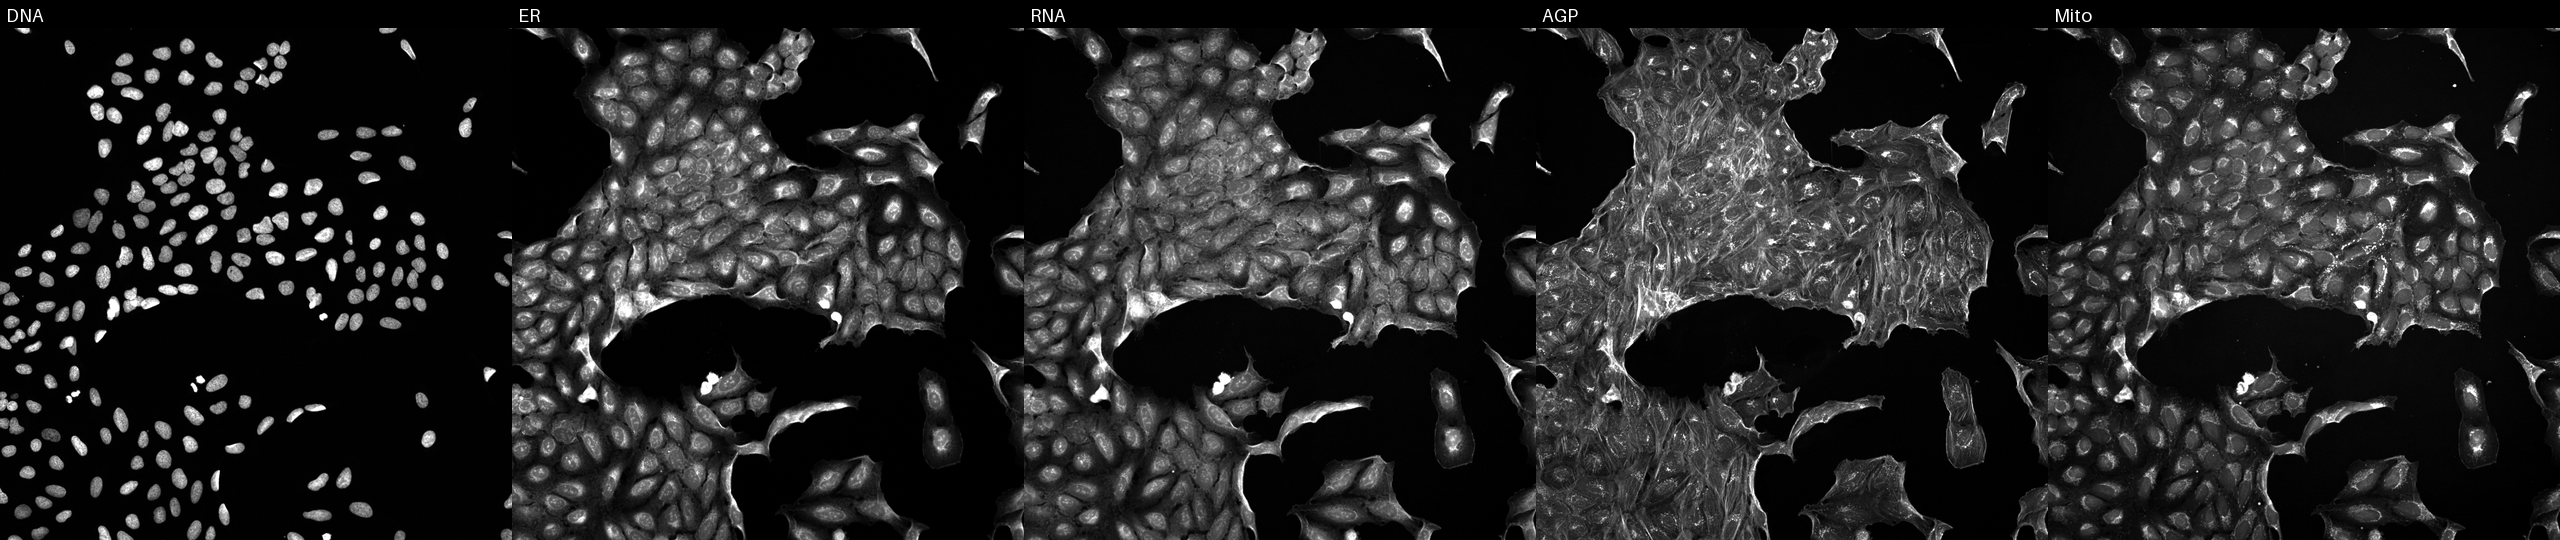
JUMP Cell Painting — TARGET2 plate. U2OS cells perturbed with a small-molecule compound (InChIKey DJKJVWJQAVGLHJ-UHFFFAOYSA-N). Panels show, left to right, DNA (nuclei); ER (endoplasmic reticulum); RNA (nucleoli and cytoplasmic RNA); AGP (actin cytoskeleton, Golgi, and plasma membrane); Mito (mitochondria).